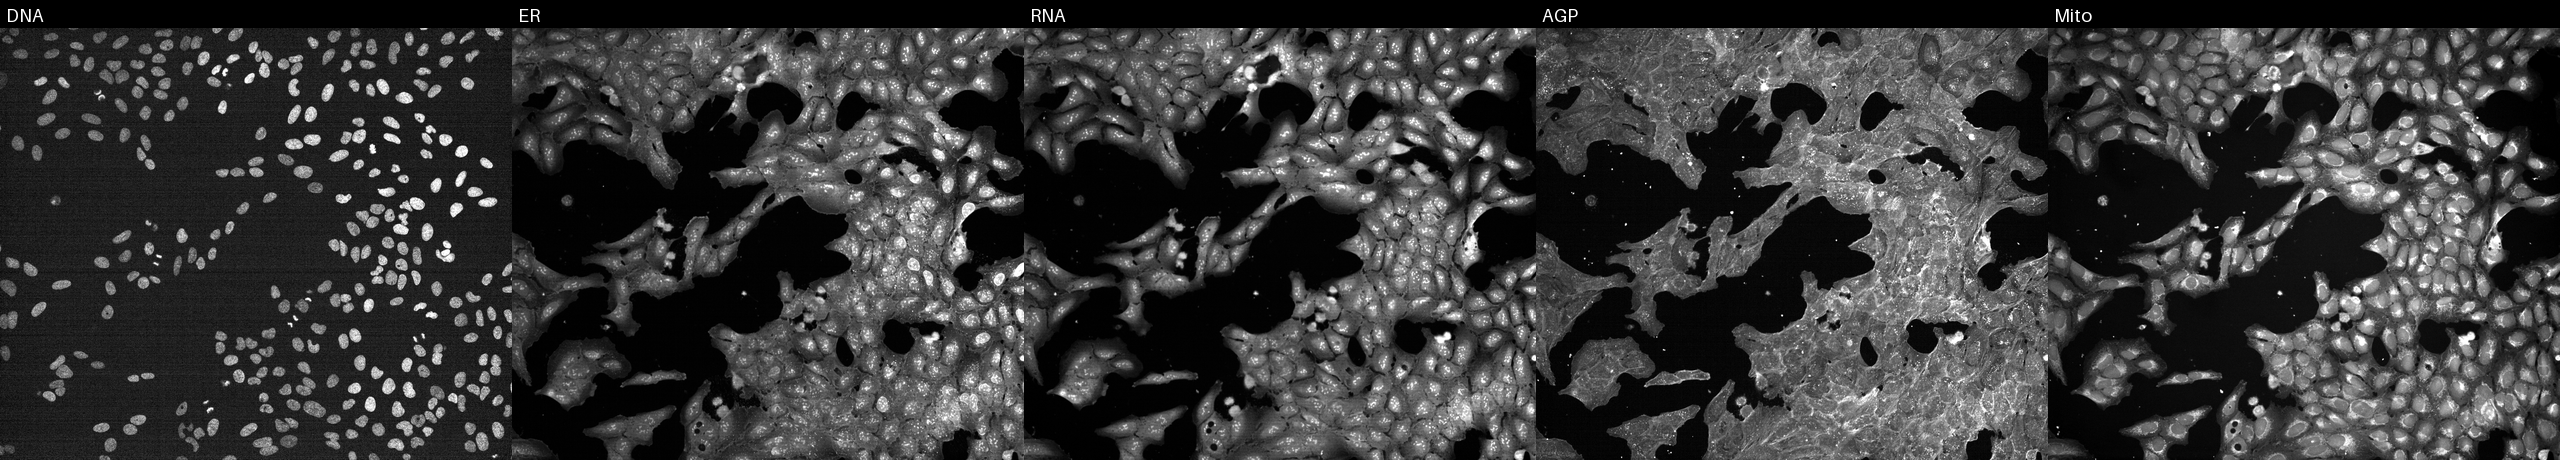
U2OS cells, Cell Painting assay, exposed to a small-molecule compound (JUMP id JCP2022_051043). Panels show, left to right, Hoechst 33342, concanavalin A, SYTO 14, phalloidin and WGA, MitoTracker. Each panel is percentile-stretched 16-bit fluorescence. Source 7, plate CP1-SC1-25, well I06.